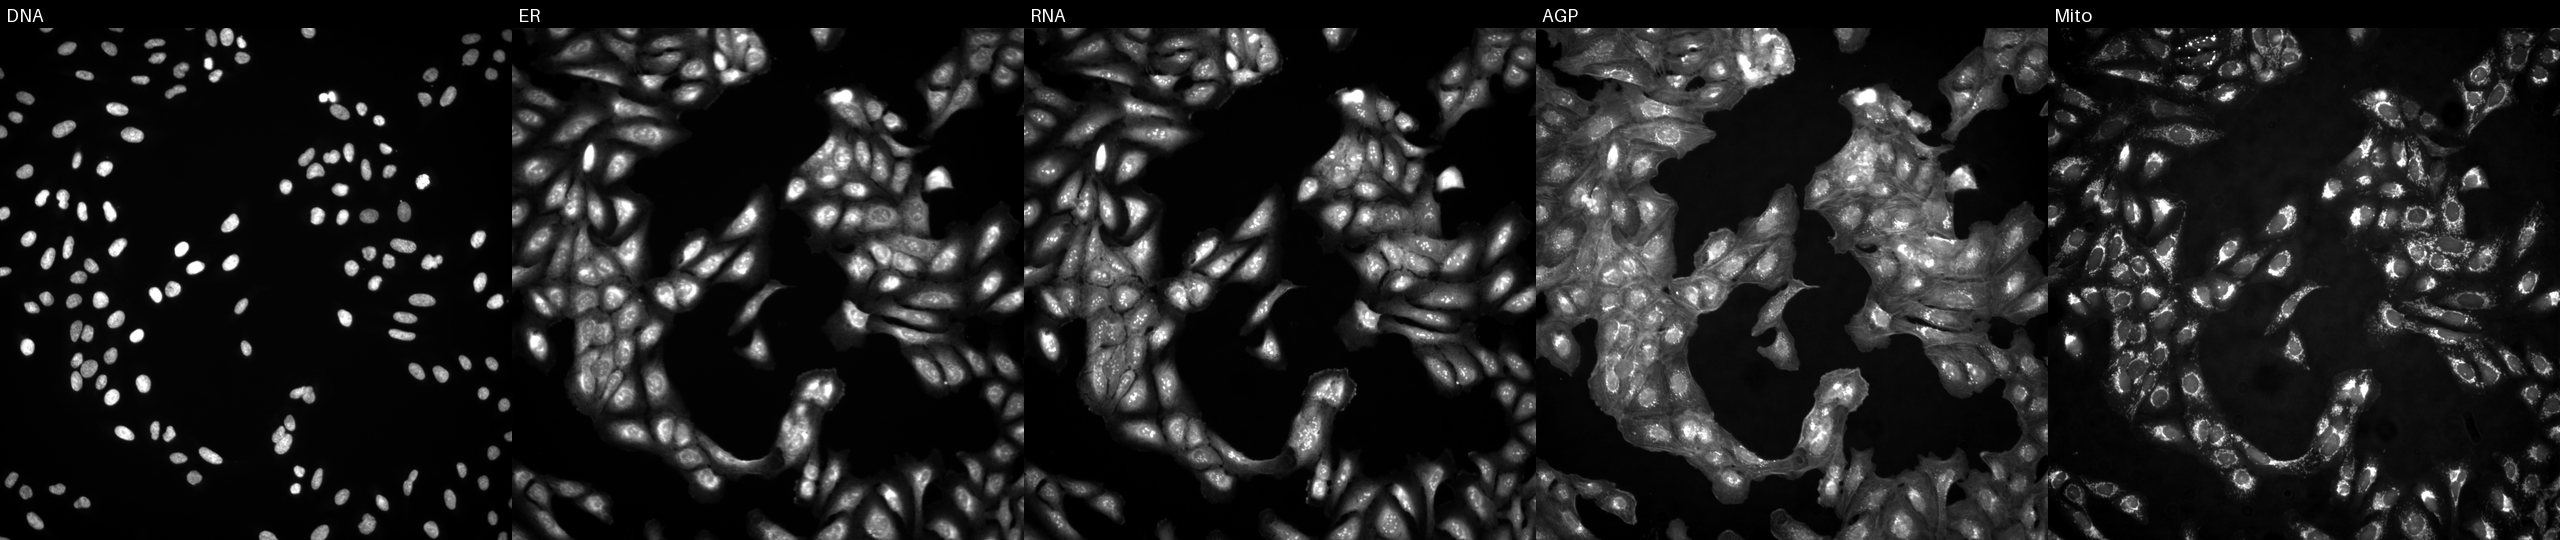
U2OS cells, Cell Painting assay, untreated (empty-well control) (JUMP id JCP2022_999999). Panels show, left to right, DNA (nuclei); ER (endoplasmic reticulum); RNA (nucleoli and cytoplasmic RNA); AGP (actin cytoskeleton, Golgi, and plasma membrane); Mito (mitochondria). Each panel is percentile-stretched 16-bit fluorescence.